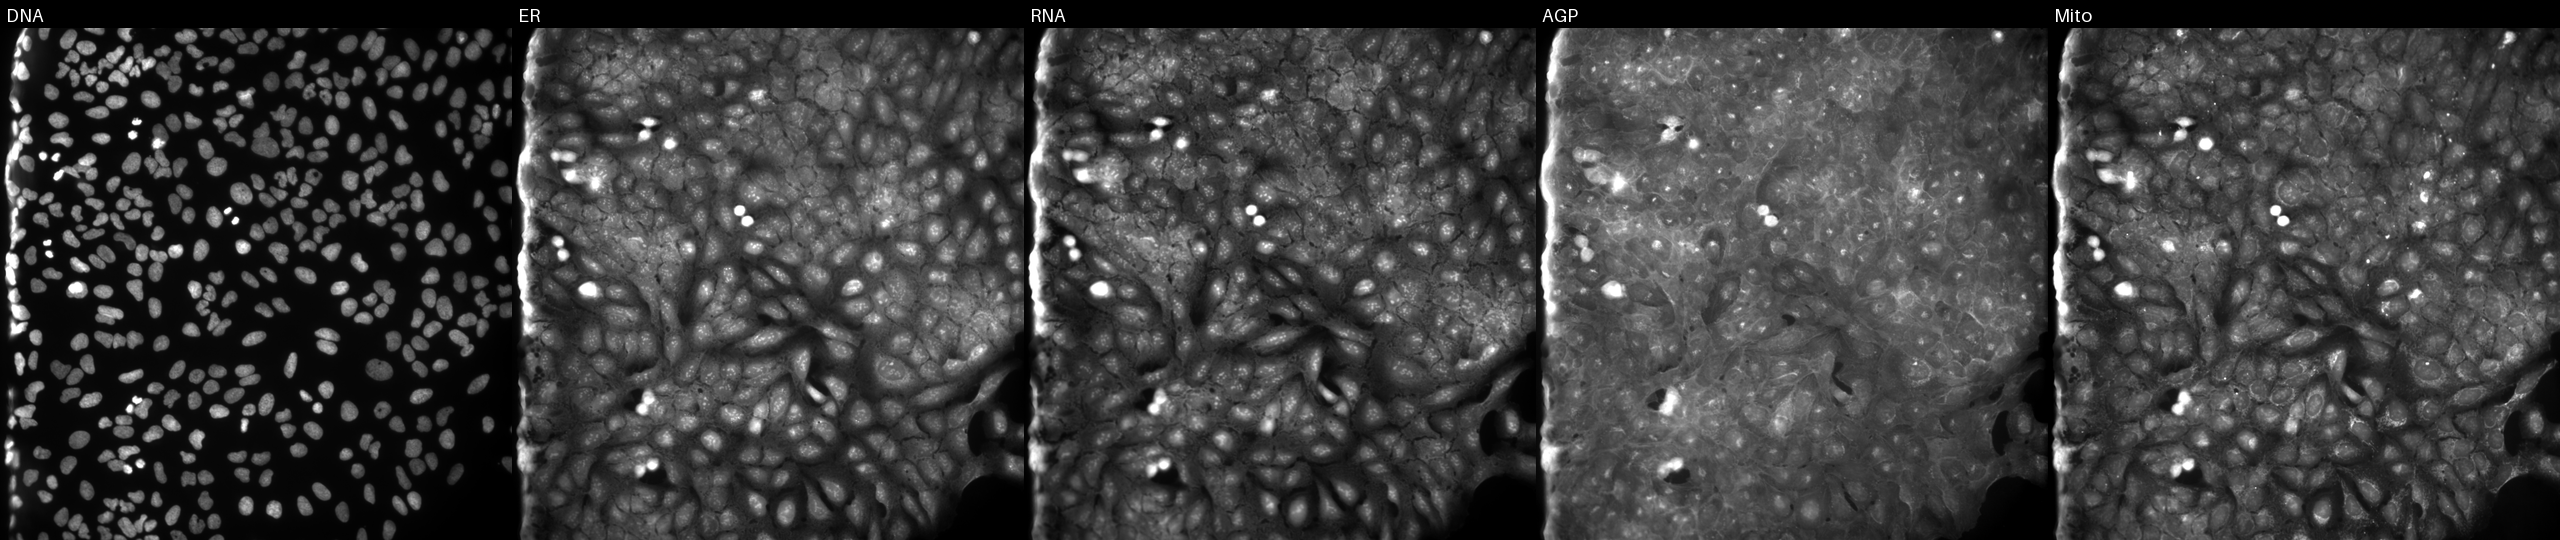
Channels (left→right): DNA (nuclei); ER (endoplasmic reticulum); RNA (nucleoli and cytoplasmic RNA); AGP (actin cytoskeleton, Golgi, and plasma membrane); Mito (mitochondria). U2OS osteosarcoma cells perturbed with a small-molecule compound (InChIKey WTIBRRQFRBSGKK-UHFFFAOYSA-N). Cell Painting assay, JUMP-CP dataset.